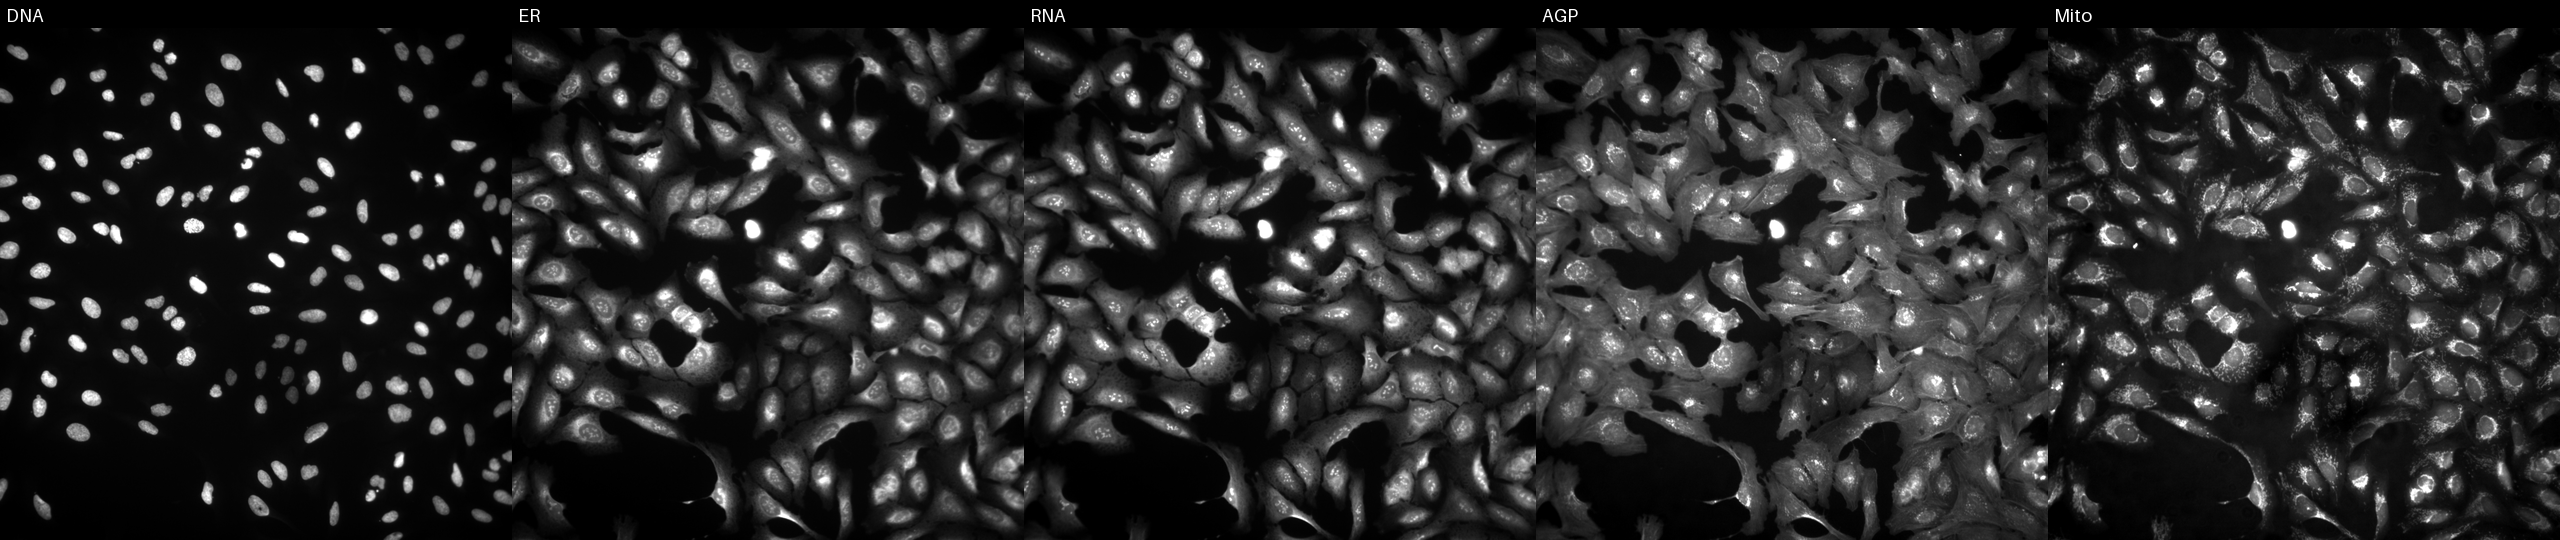
High-content fluorescence microscopy (Cell Painting). Cell line: U2OS. Perturbation: overexpressing MCAM via ORF transduction (JUMP id JCP2022_906148). The five panels, left to right, show Hoechst 33342, concanavalin A, SYTO 14, phalloidin and WGA, MitoTracker.